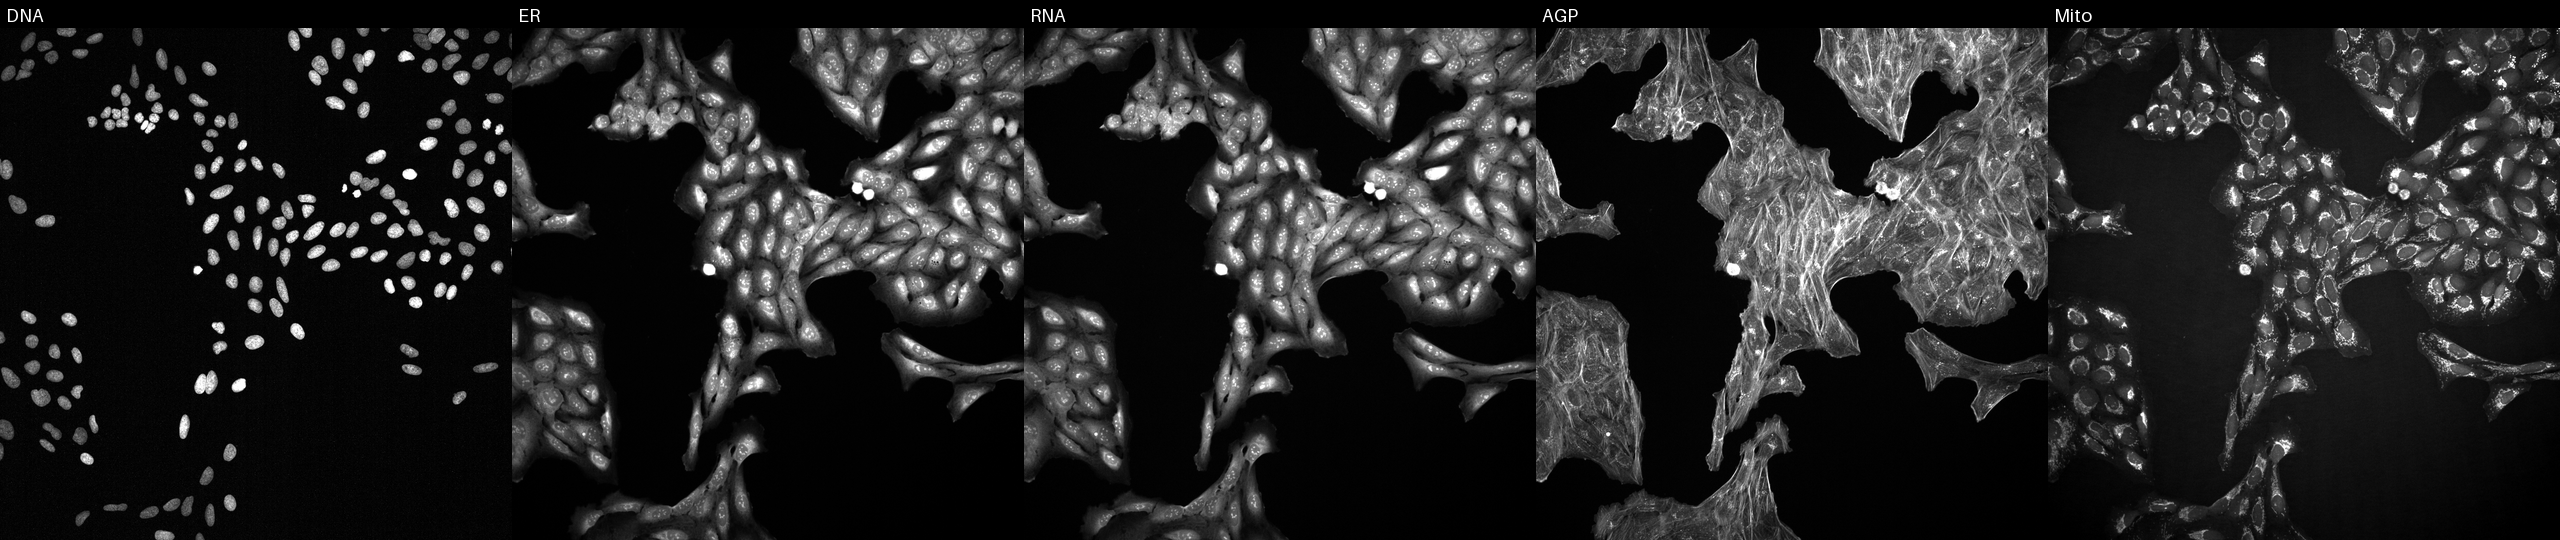
U2OS cells, Cell Painting assay, perturbed with a small-molecule compound (InChIKey ZMUSCGJNJYXJBP-UHFFFAOYSA-N) (JUMP id JCP2022_114322). The five panels, left to right, show DNA (nuclei); ER (endoplasmic reticulum); RNA (nucleoli and cytoplasmic RNA); AGP (actin cytoskeleton, Golgi, and plasma membrane); Mito (mitochondria). Each panel is percentile-stretched 16-bit fluorescence.